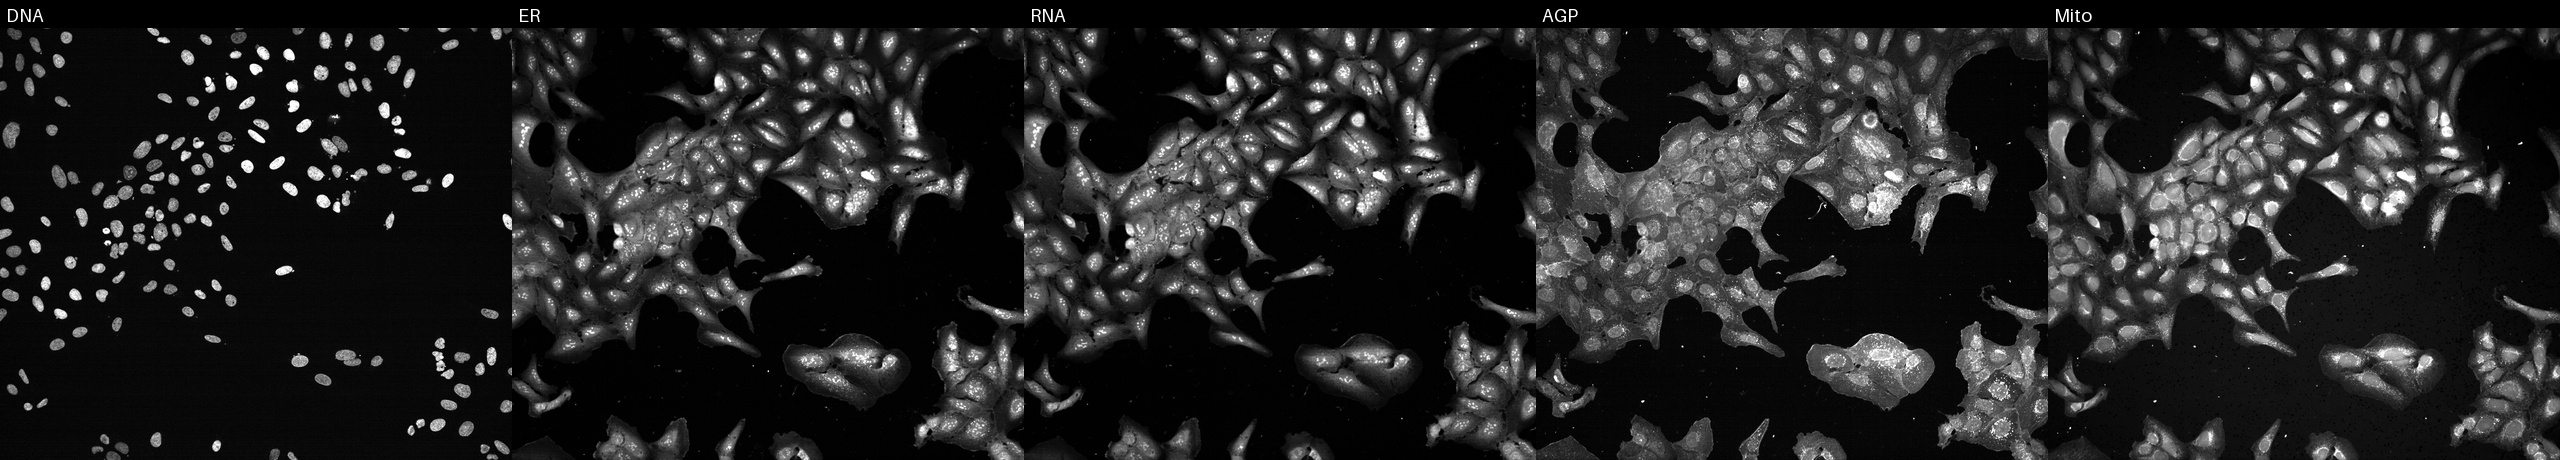
Five-channel Cell Painting image of U2OS cells with FAH knocked out by CRISPR. Panels show, left to right, DNA (nuclei); ER (endoplasmic reticulum); RNA (nucleoli and cytoplasmic RNA); AGP (actin cytoskeleton, Golgi, and plasma membrane); Mito (mitochondria).